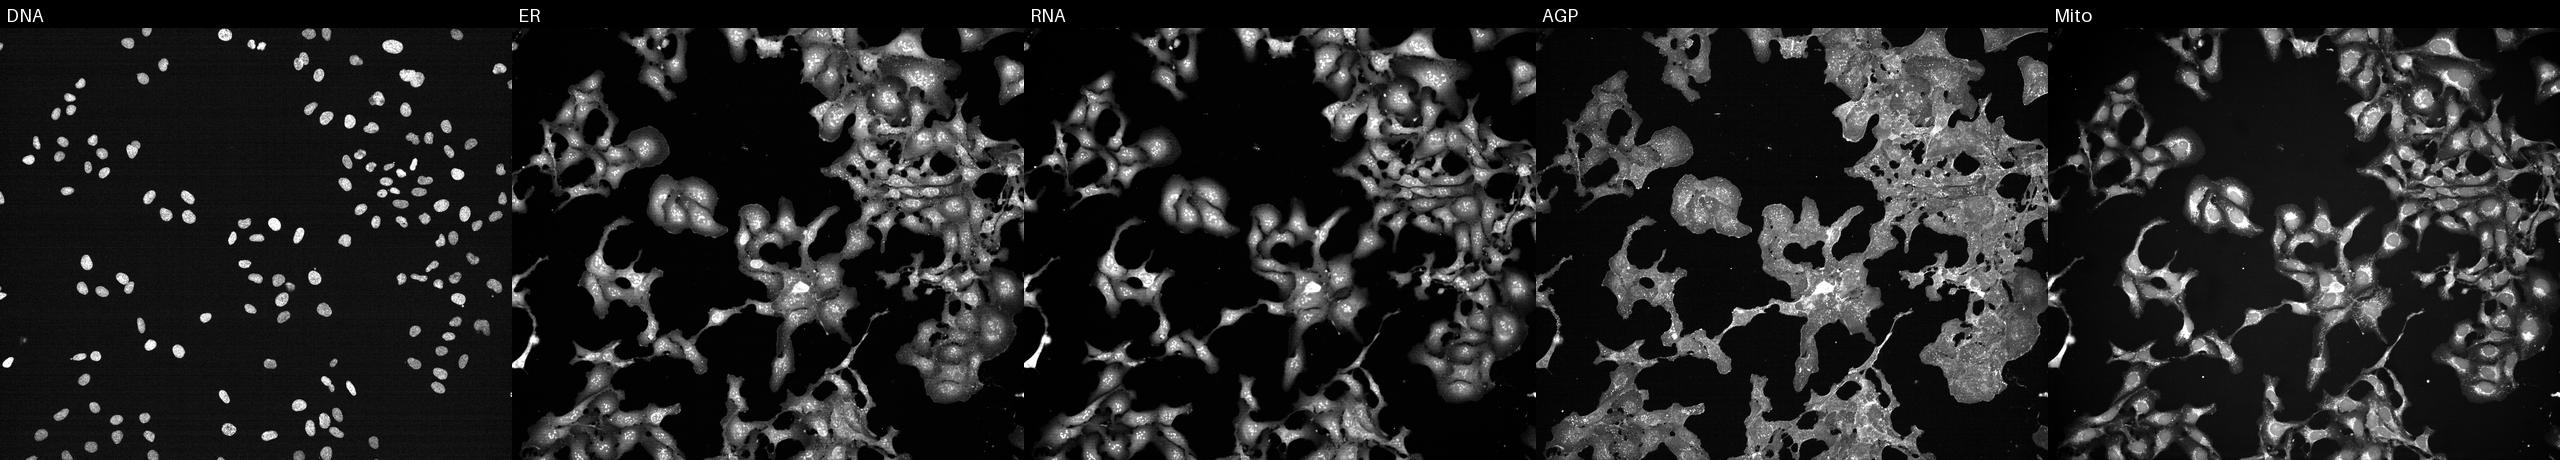
Five-channel Cell Painting image of U2OS cells exposed to a small-molecule compound (JUMP id JCP2022_024824). From left to right: Hoechst 33342, concanavalin A, SYTO 14, phalloidin and WGA, MitoTracker. Source 7, plate CP2-SC1-25, well E19.